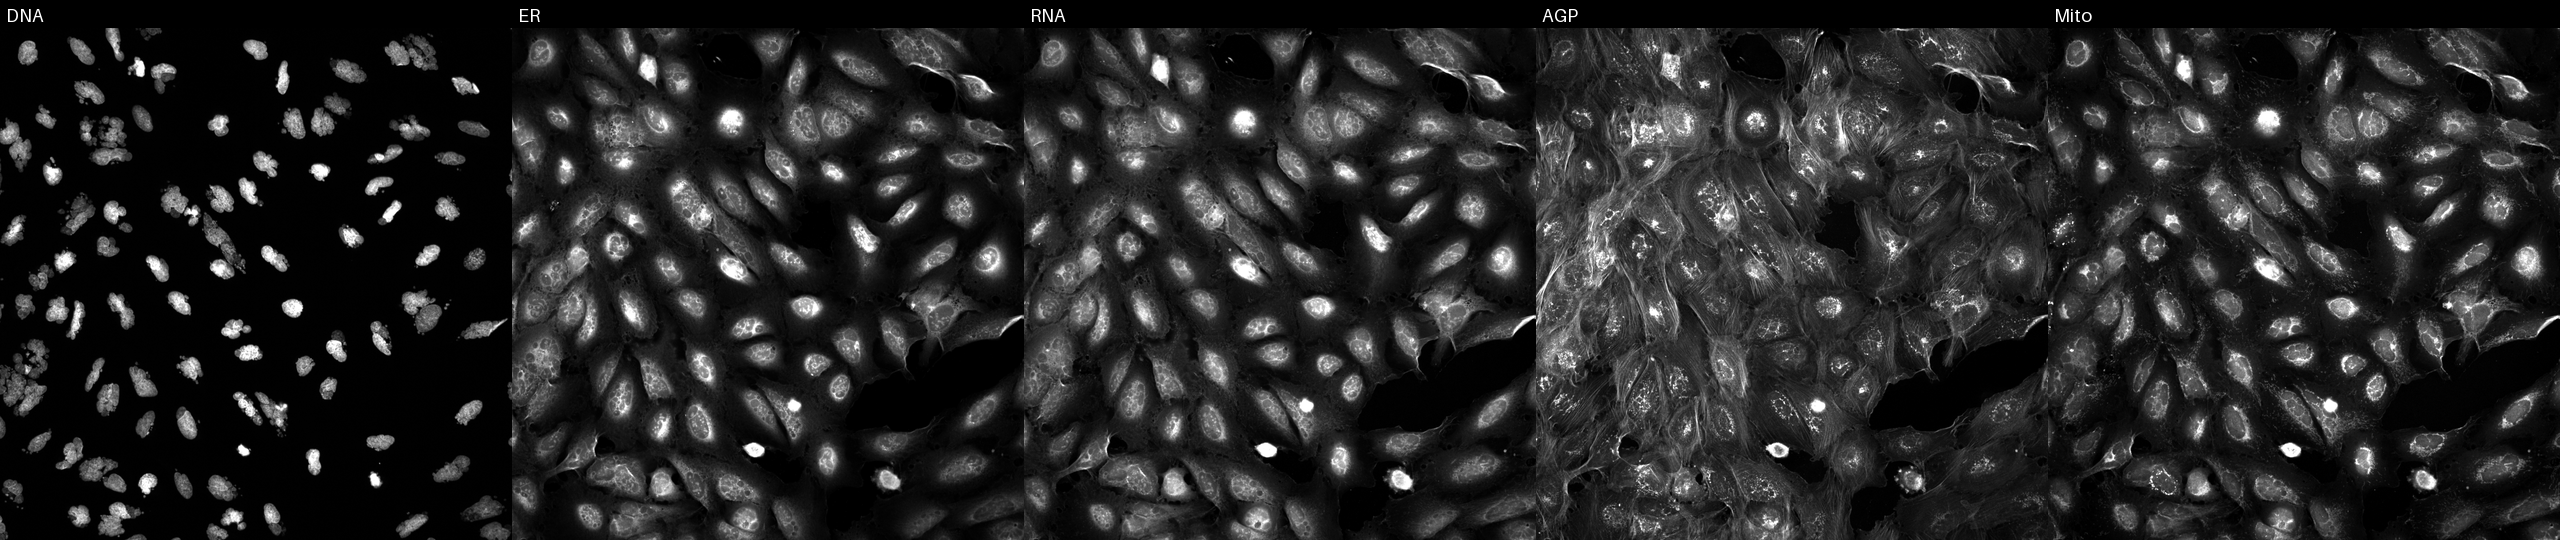
High-content fluorescence microscopy (Cell Painting). Cell line: U2OS. Perturbation: treated with AMG900 (positive-control compound). The five panels, left to right, show DNA, ER, RNA, AGP, and Mito.